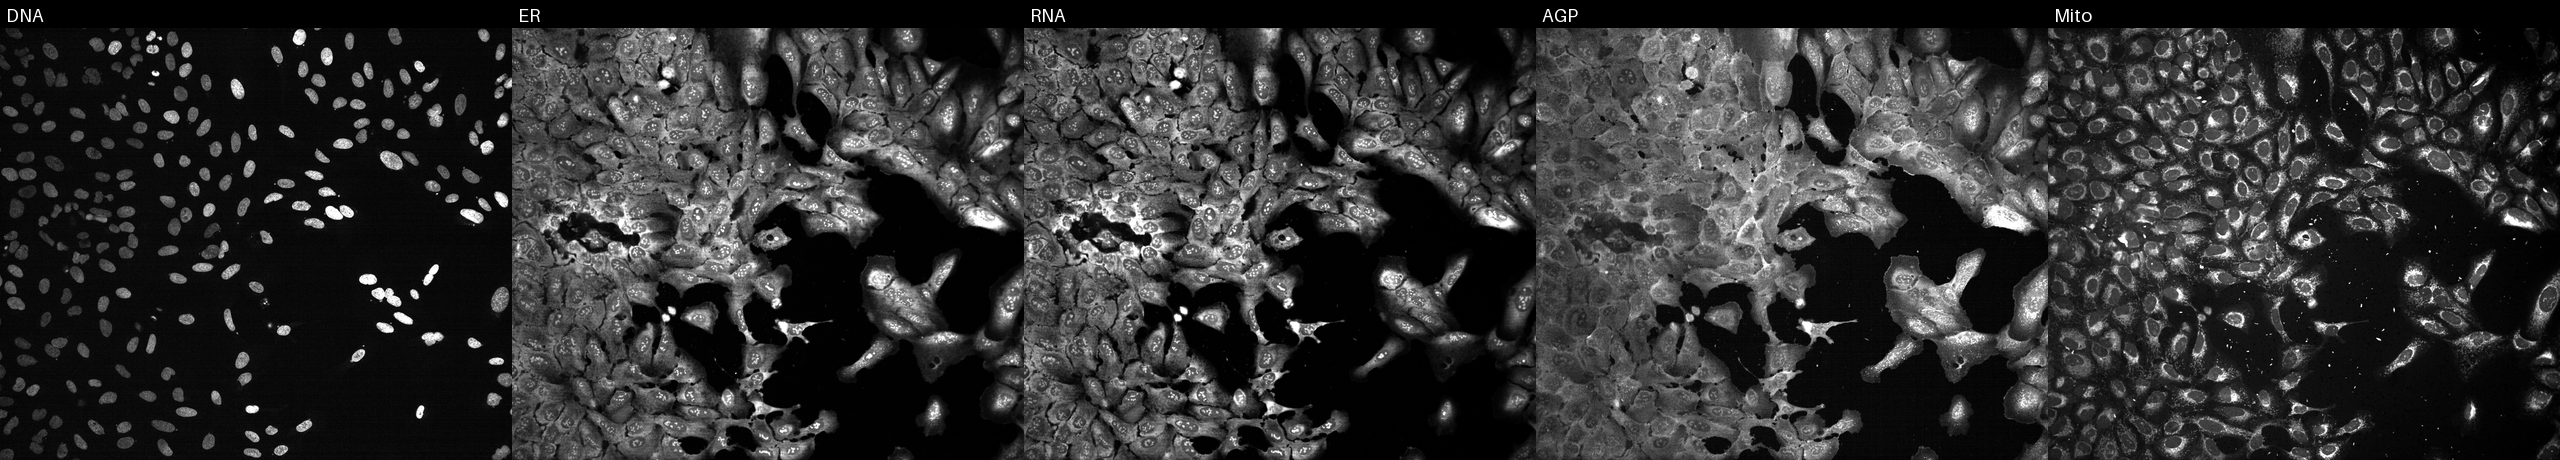
U2OS cells, Cell Painting assay, CRISPR-edited to disrupt POFUT1 (JUMP id JCP2022_805319). The five panels, left to right, show DNA, ER, RNA, AGP, and Mito. Each panel is percentile-stretched 16-bit fluorescence.